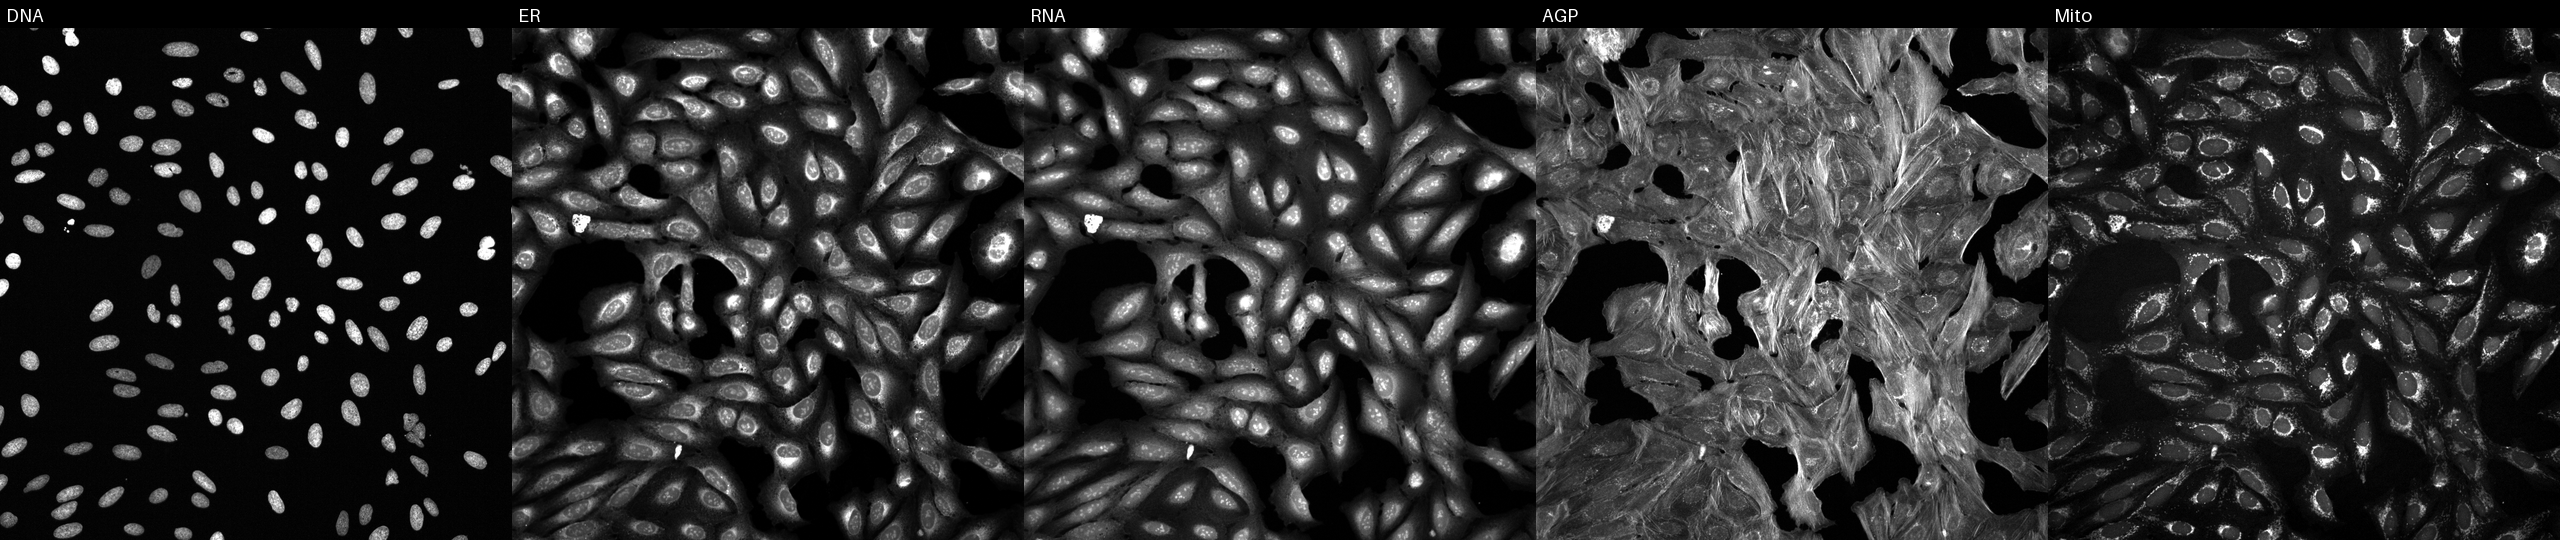
Channels (left→right): Hoechst 33342, concanavalin A, SYTO 14, phalloidin and WGA, MitoTracker. U2OS osteosarcoma cells exposed to a small-molecule compound. Cell Painting assay, JUMP-CP dataset.